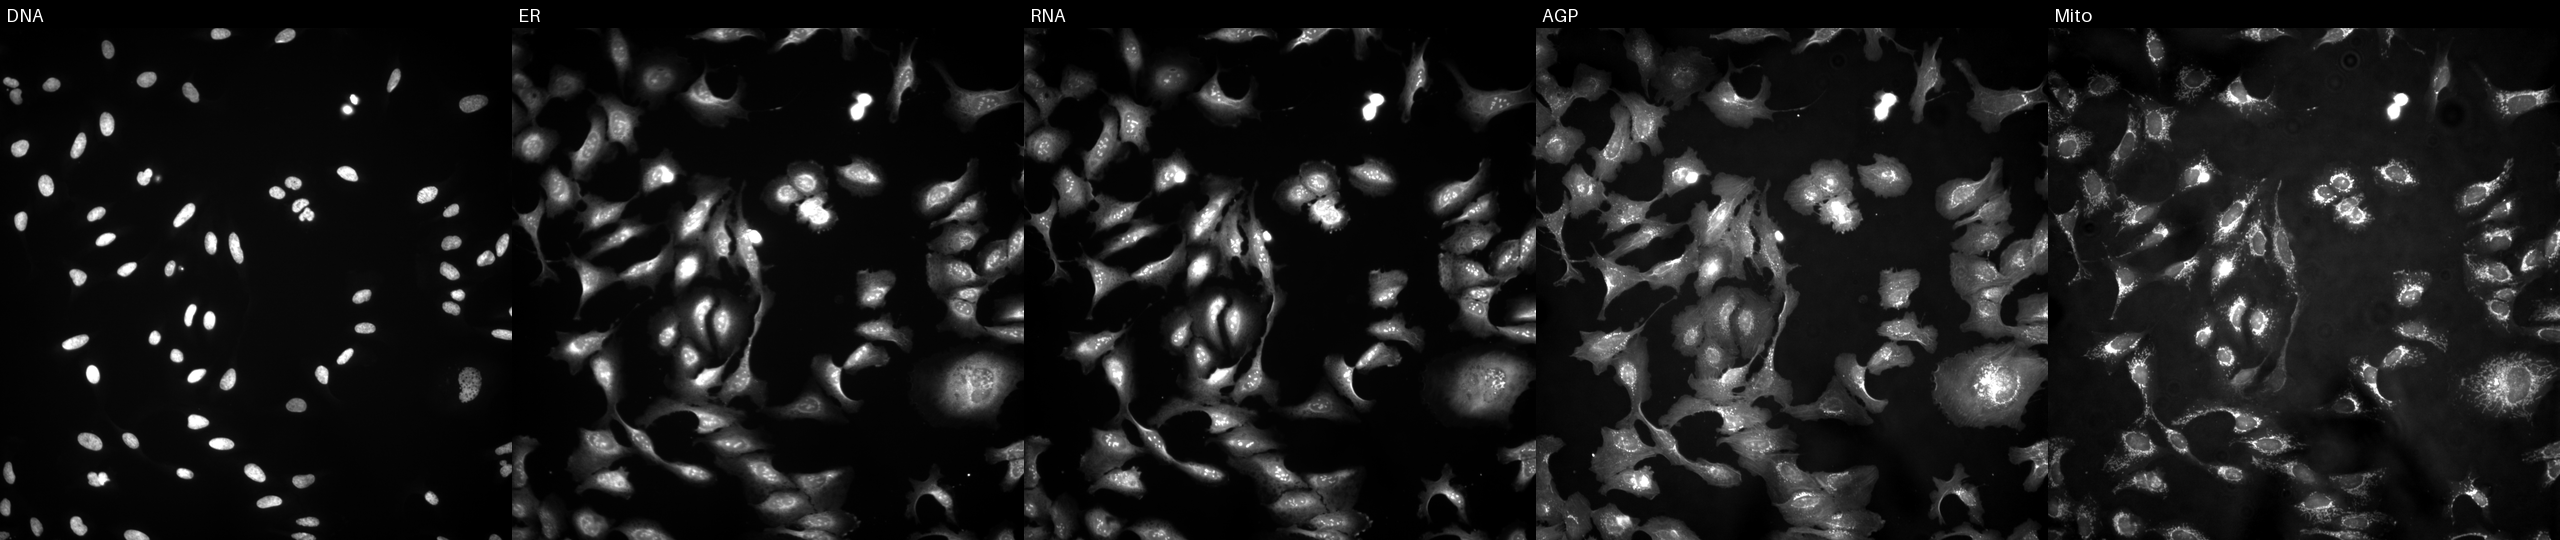
Channels (left→right): DNA, ER, RNA, AGP, and Mito. U2OS osteosarcoma cells transduced with an ORF construct for LMNA (JUMP id JCP2022_900884). Cell Painting assay, JUMP-CP dataset.